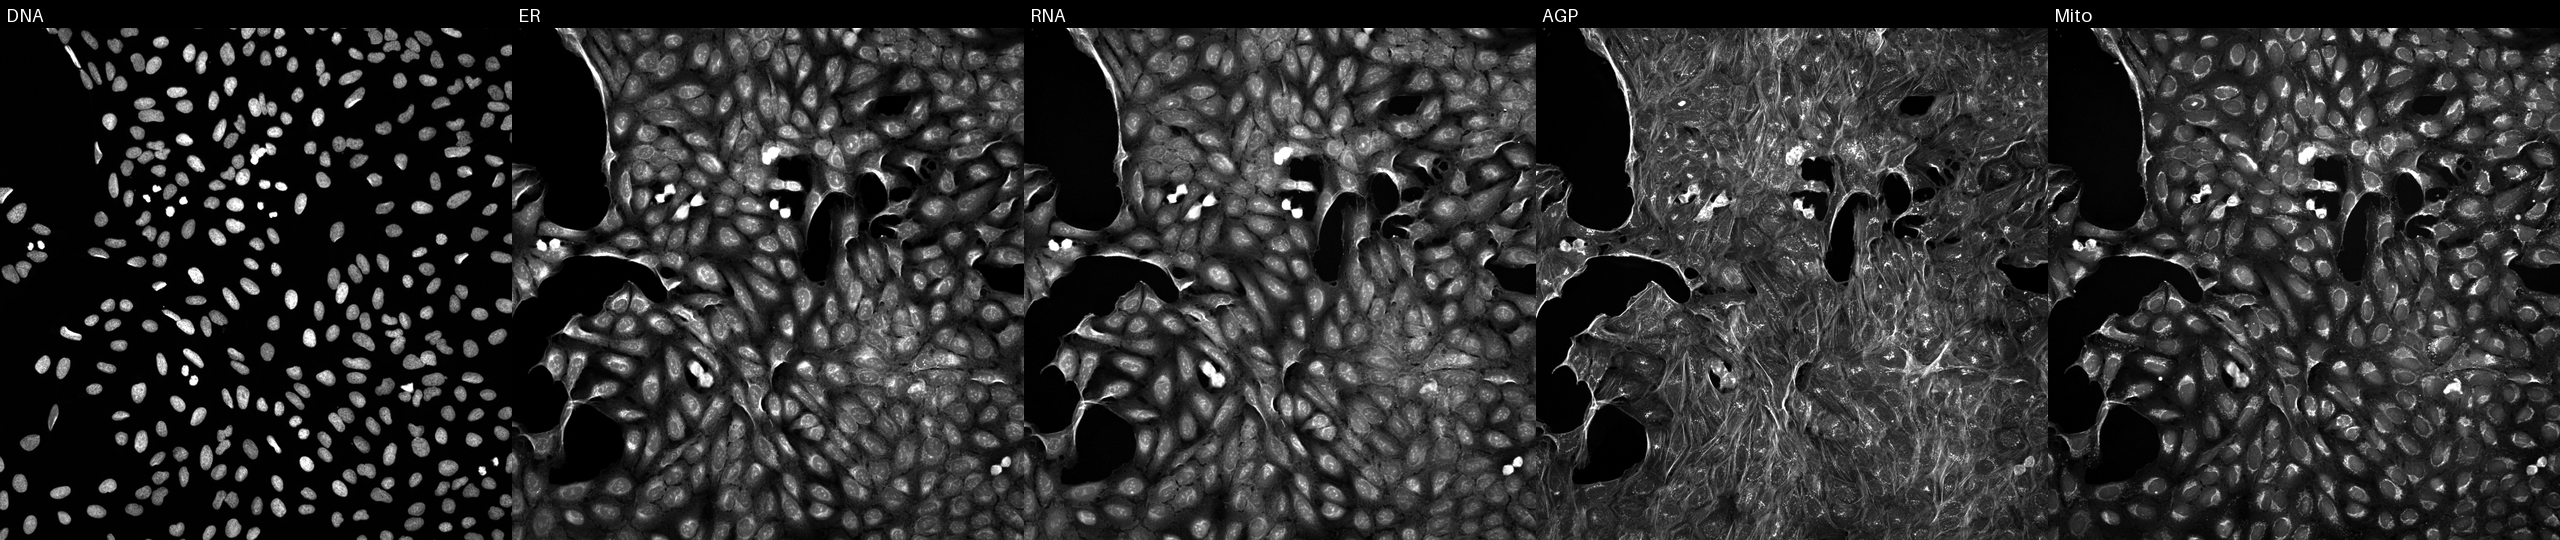
Channels (left→right): DNA, ER, RNA, AGP, and Mito. U2OS osteosarcoma cells exposed to a small-molecule compound (InChIKey SHZKQBHERIJWAO-UHFFFAOYSA-N) (JUMP id JCP2022_083372). Cell Painting assay, JUMP-CP dataset.